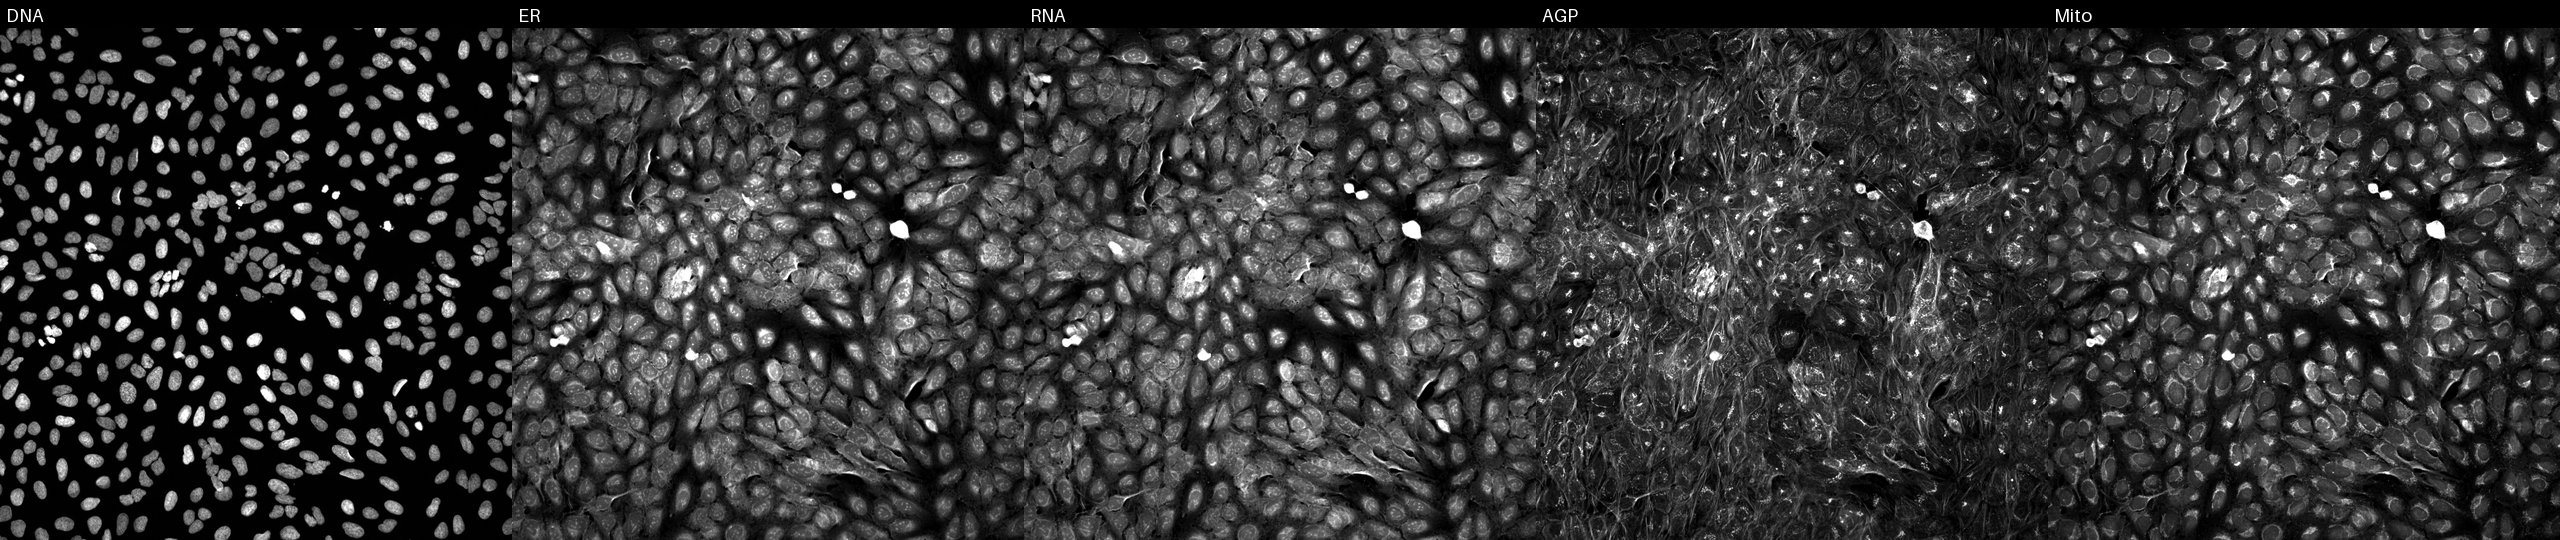
Five-channel Cell Painting image of U2OS cells exposed to a small-molecule compound (InChIKey USSBIOMKHFAZJW-UHFFFAOYSA-N) (JUMP id JCP2022_091289). The five panels, left to right, show DNA, ER, RNA, AGP, and Mito.